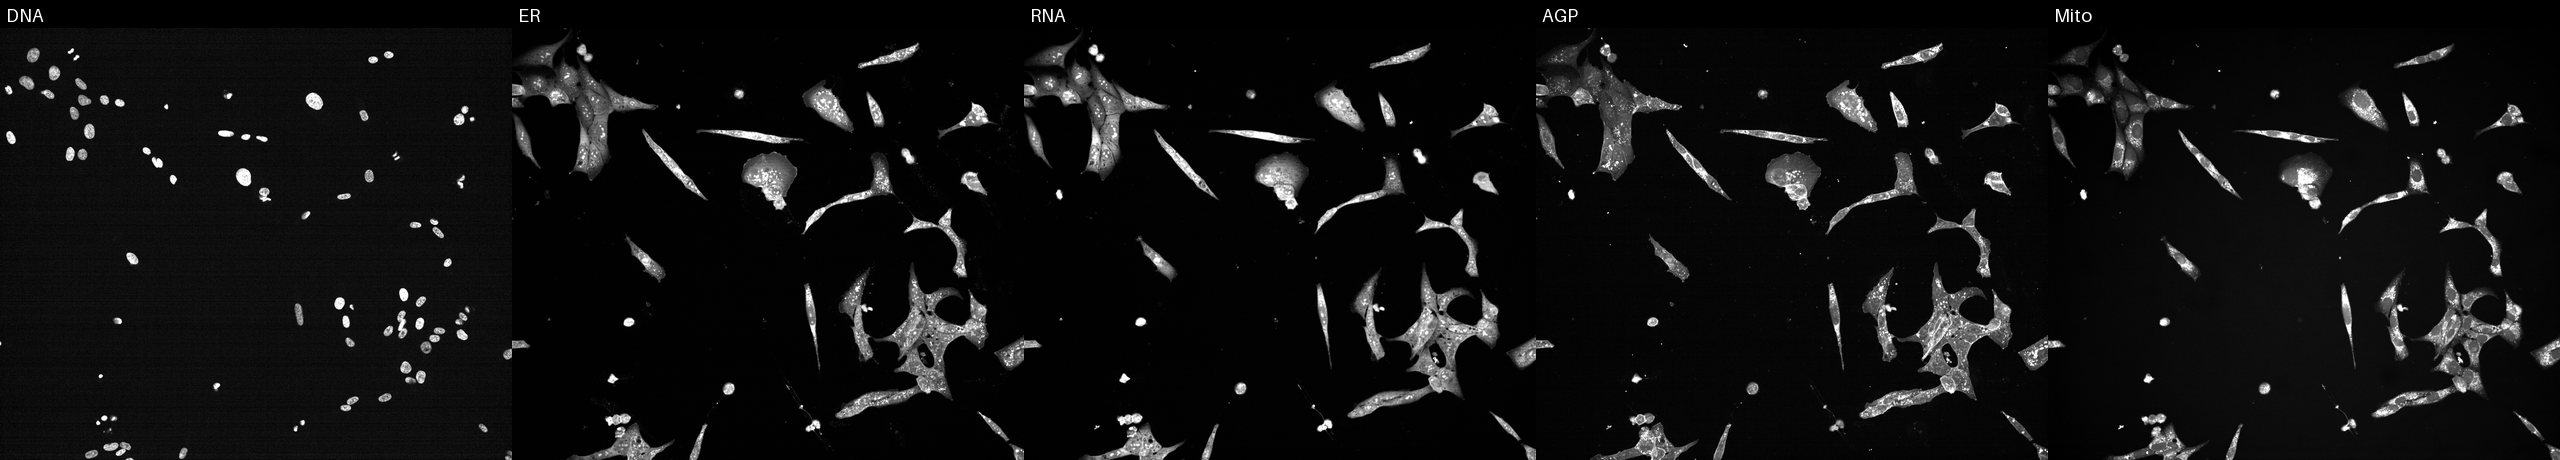
U2OS cells, Cell Painting assay, treated with a small-molecule compound. Panels show, left to right, Hoechst 33342, concanavalin A, SYTO 14, phalloidin and WGA, MitoTracker. Each panel is percentile-stretched 16-bit fluorescence. Source 7, plate CP2-SC1-25, well G24.